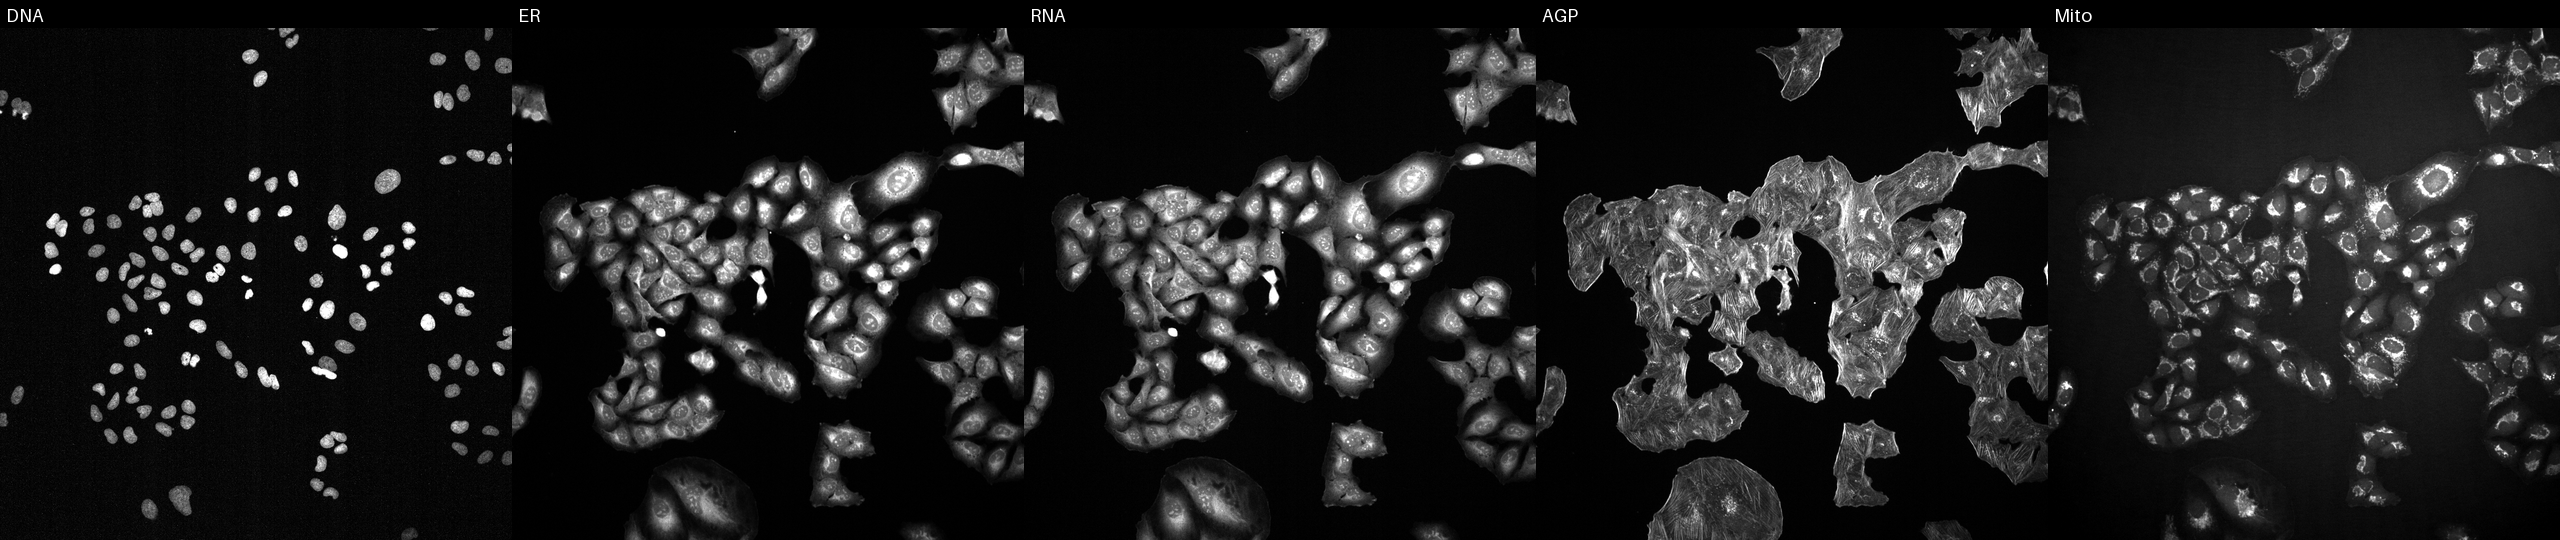
High-content fluorescence microscopy (Cell Painting). Cell line: U2OS. Perturbation: exposed to the positive-control compound NVS-PAK1-1. Panels show, left to right, DNA, ER, RNA, AGP, and Mito.